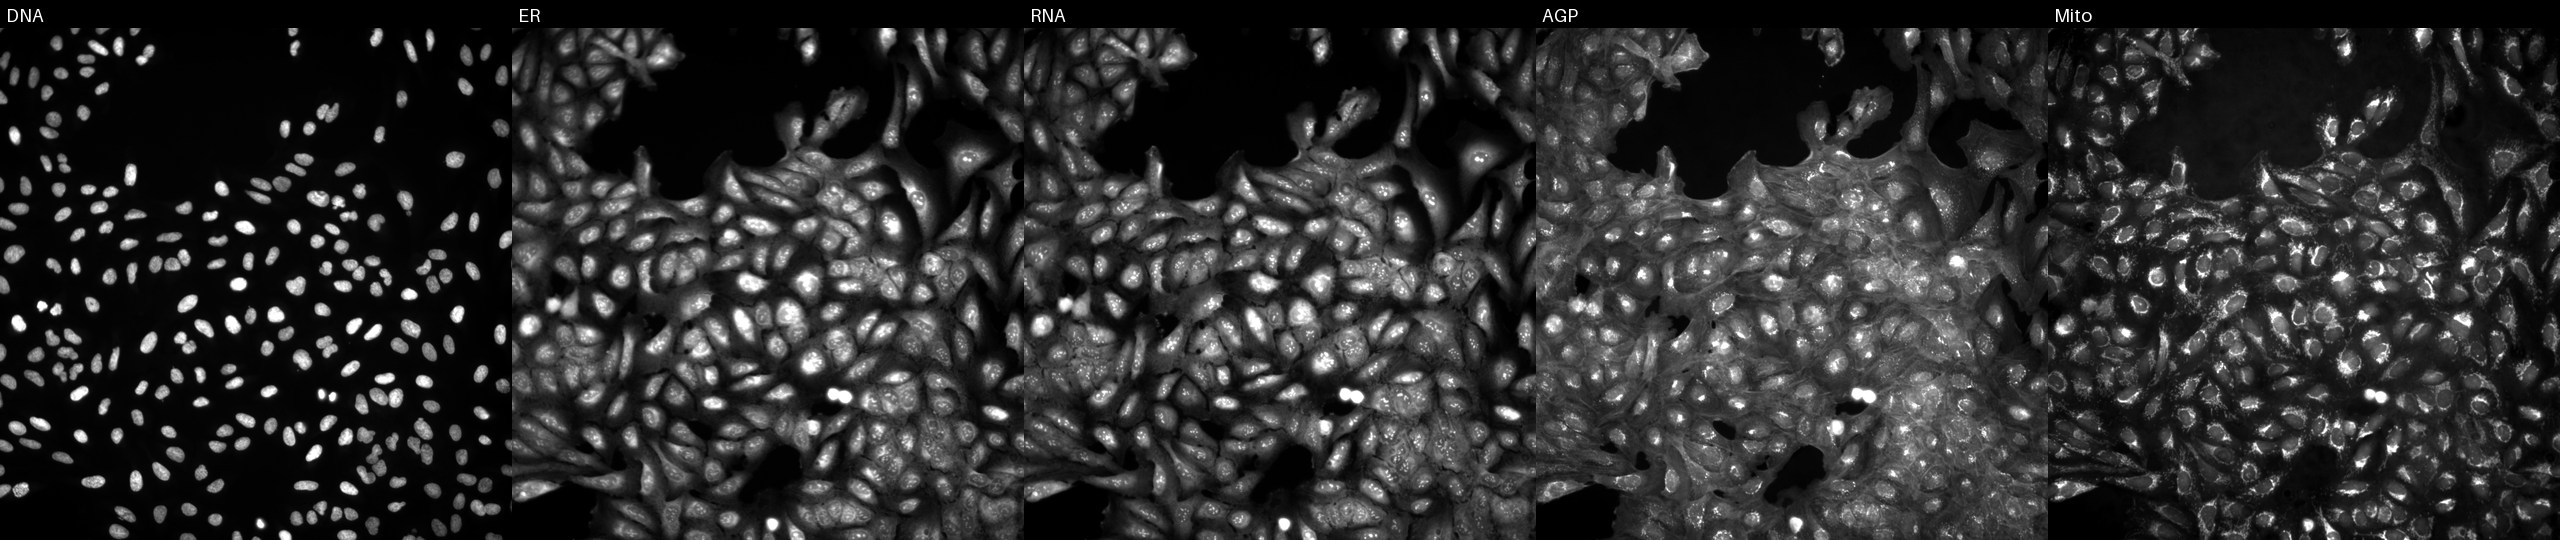
From left to right: DNA, ER, RNA, AGP, and Mito. U2OS osteosarcoma cells in an empty control well (no perturbation) (JUMP id JCP2022_999999). Cell Painting assay, JUMP-CP dataset. Source 4, plate BR00124793, well D04.